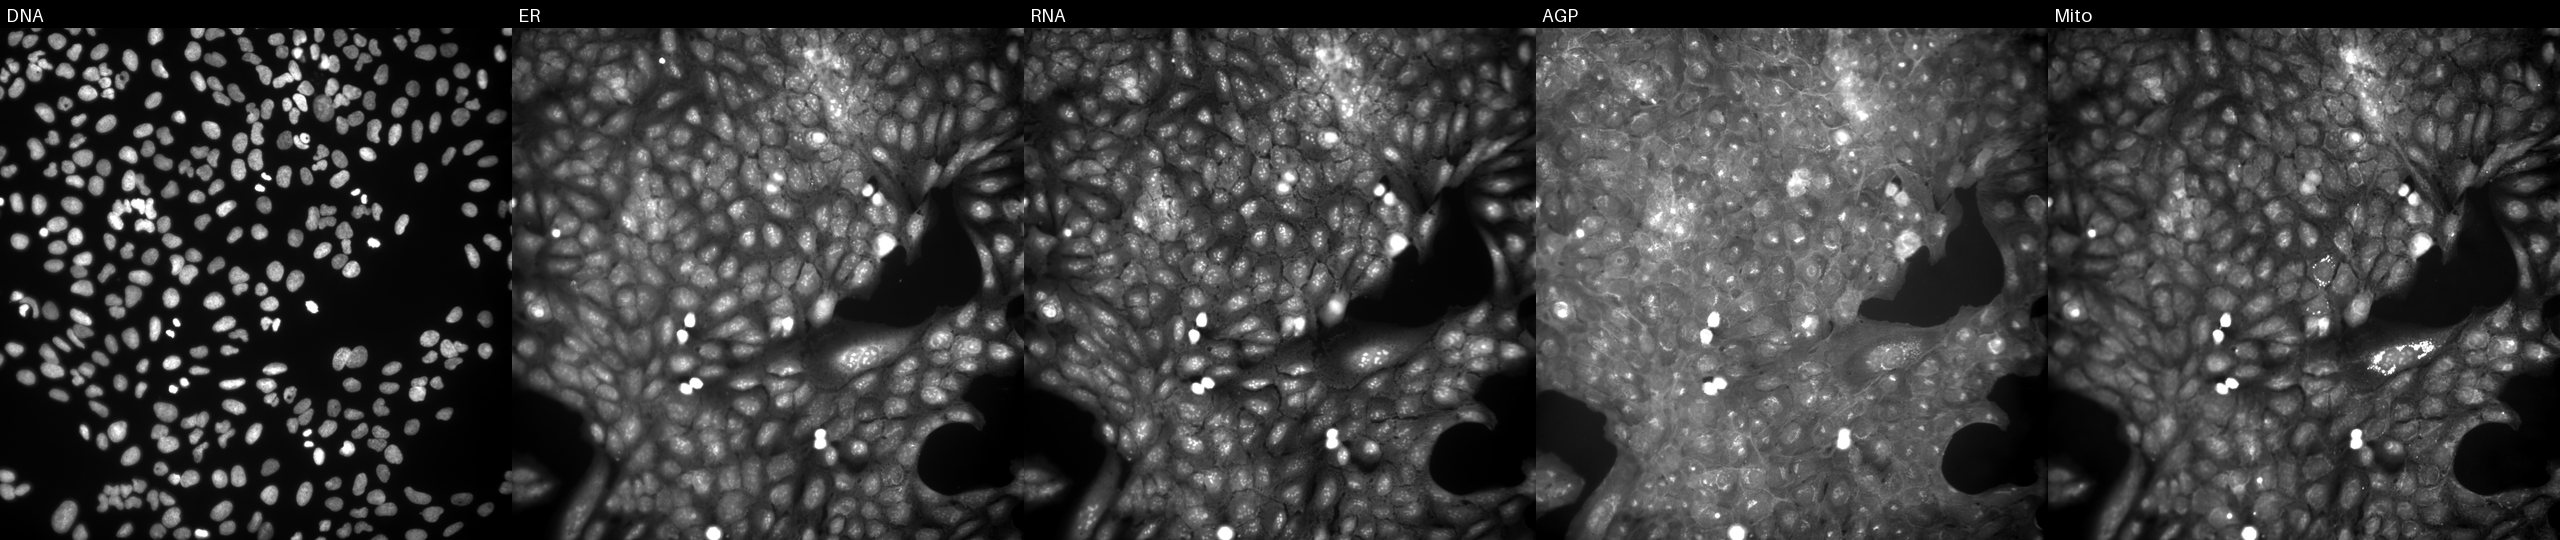
High-content fluorescence microscopy (Cell Painting). Cell line: U2OS. Perturbation: treated with a small-molecule compound (InChIKey SMXSKNRLUCCMDS-UHFFFAOYSA-N). Channels (left→right): DNA (nuclei); ER (endoplasmic reticulum); RNA (nucleoli and cytoplasmic RNA); AGP (actin cytoskeleton, Golgi, and plasma membrane); Mito (mitochondria). Source 9, plate GR00003382, well D44.